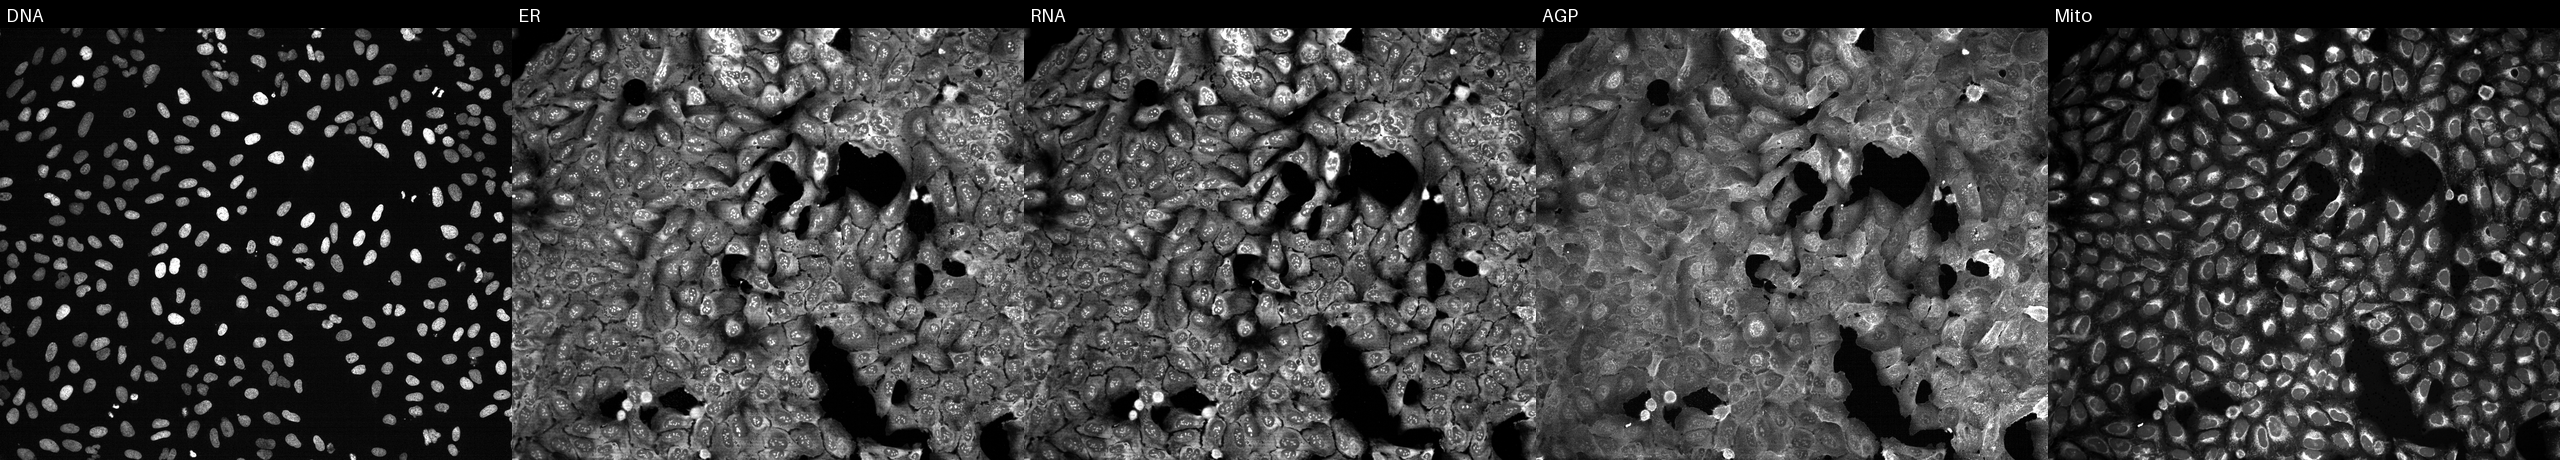
U2OS cells, Cell Painting assay, with PAM knocked out by CRISPR. Channels (left→right): DNA, ER, RNA, AGP, and Mito. Each panel is percentile-stretched 16-bit fluorescence.